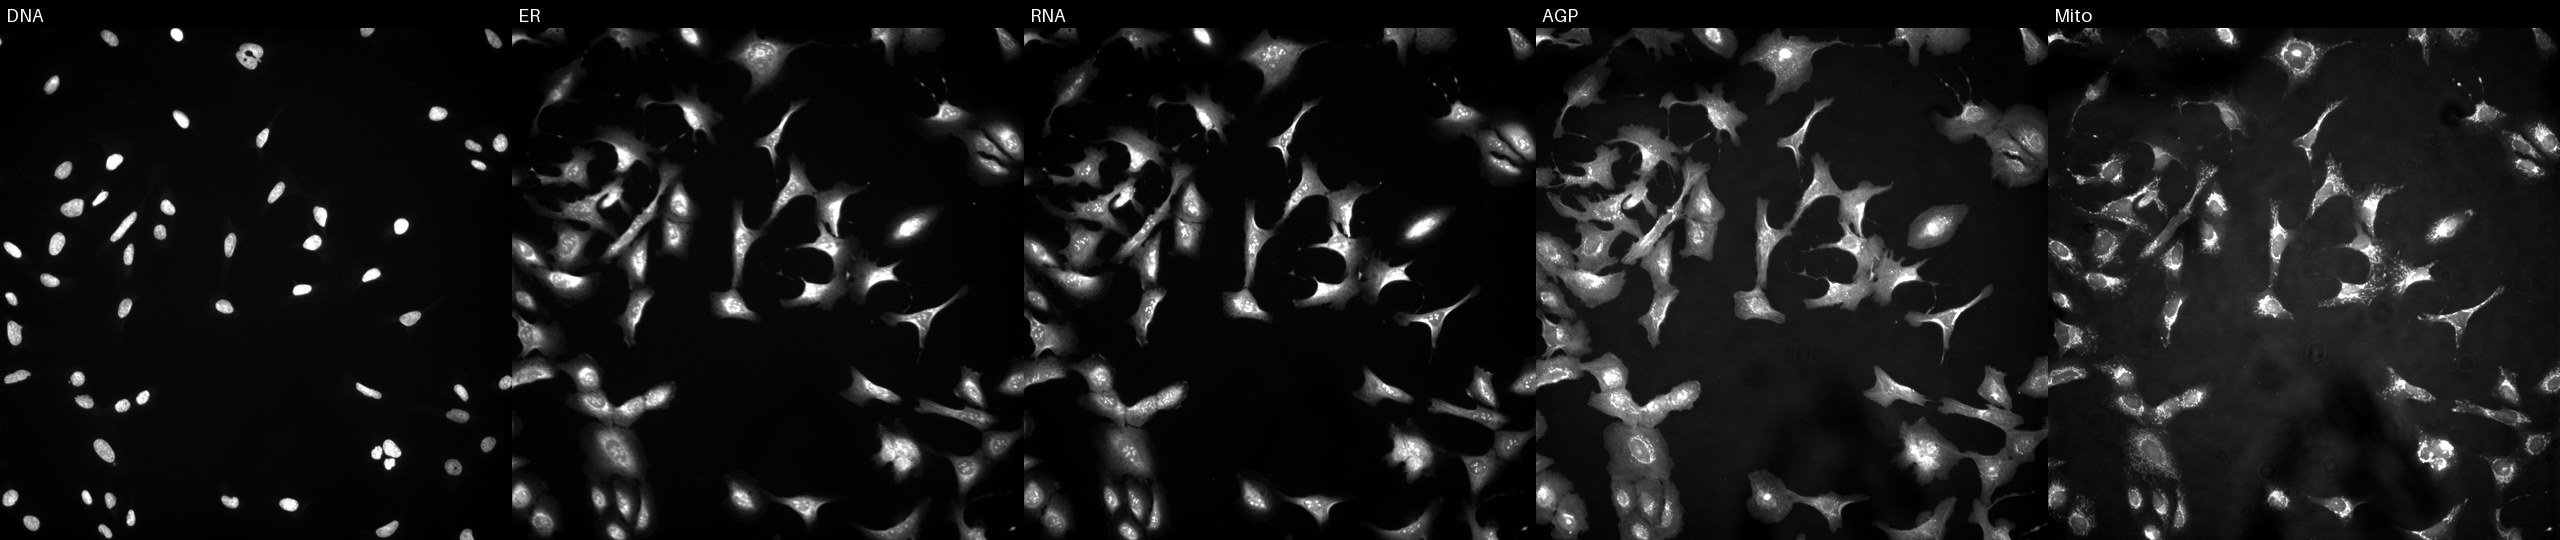
This image strip shows the five Cell Painting channels for a single field of U2OS cells transduced with an ORF construct for KIAA0408 (JUMP id JCP2022_910641). The five panels, left to right, show DNA (nuclei); ER (endoplasmic reticulum); RNA (nucleoli and cytoplasmic RNA); AGP (actin cytoskeleton, Golgi, and plasma membrane); Mito (mitochondria).